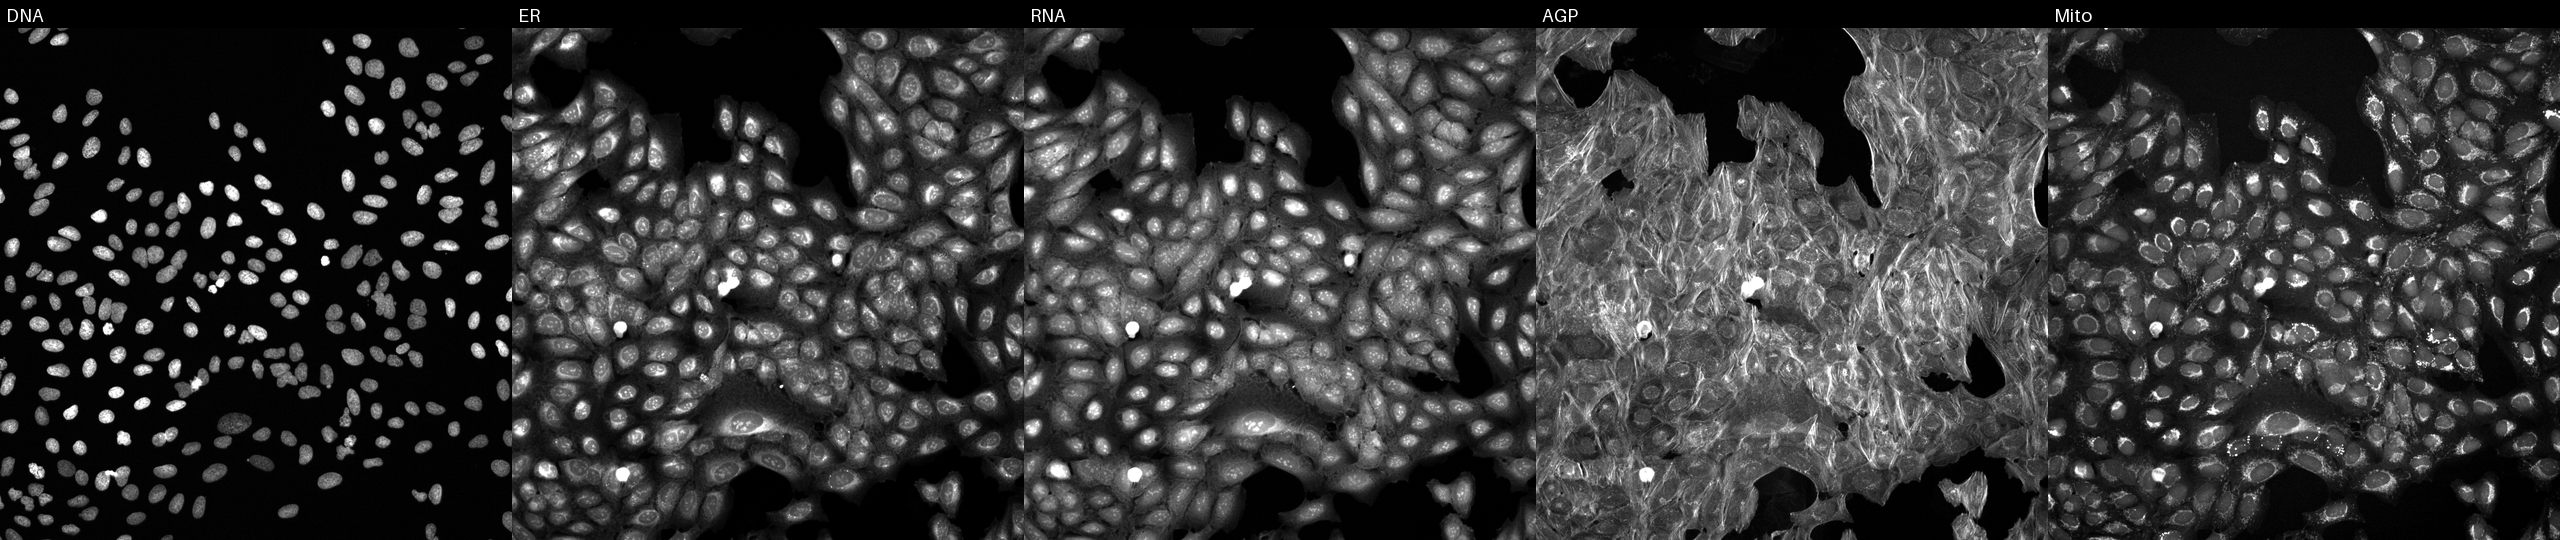
From left to right: DNA (nuclei); ER (endoplasmic reticulum); RNA (nucleoli and cytoplasmic RNA); AGP (actin cytoskeleton, Golgi, and plasma membrane); Mito (mitochondria). U2OS osteosarcoma cells treated with a small-molecule compound. Cell Painting assay, JUMP-CP dataset.